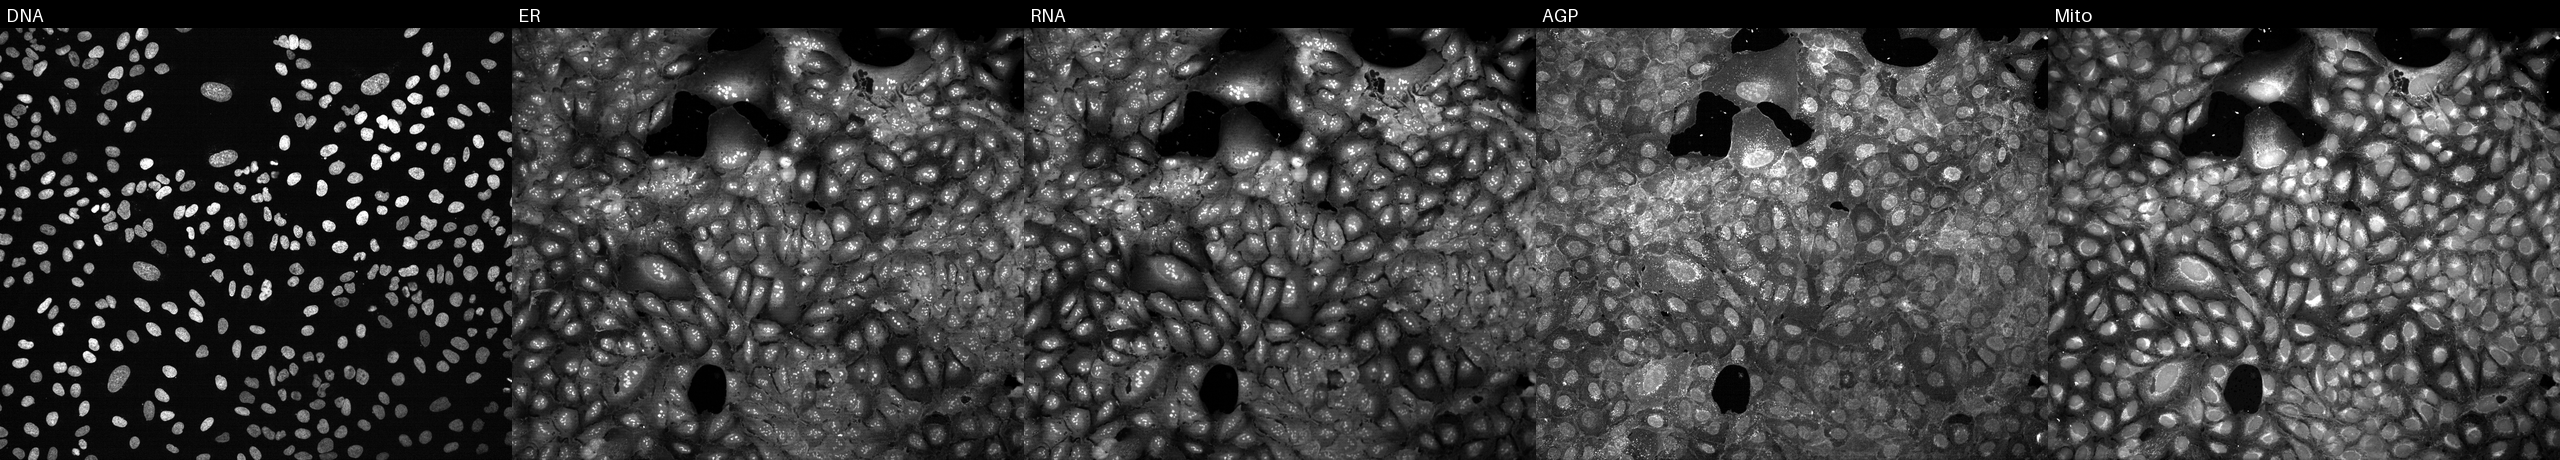
High-content fluorescence microscopy (Cell Painting). Cell line: U2OS. Perturbation: with TIMP3 knocked out by CRISPR. The five panels, left to right, show DNA, ER, RNA, AGP, and Mito.